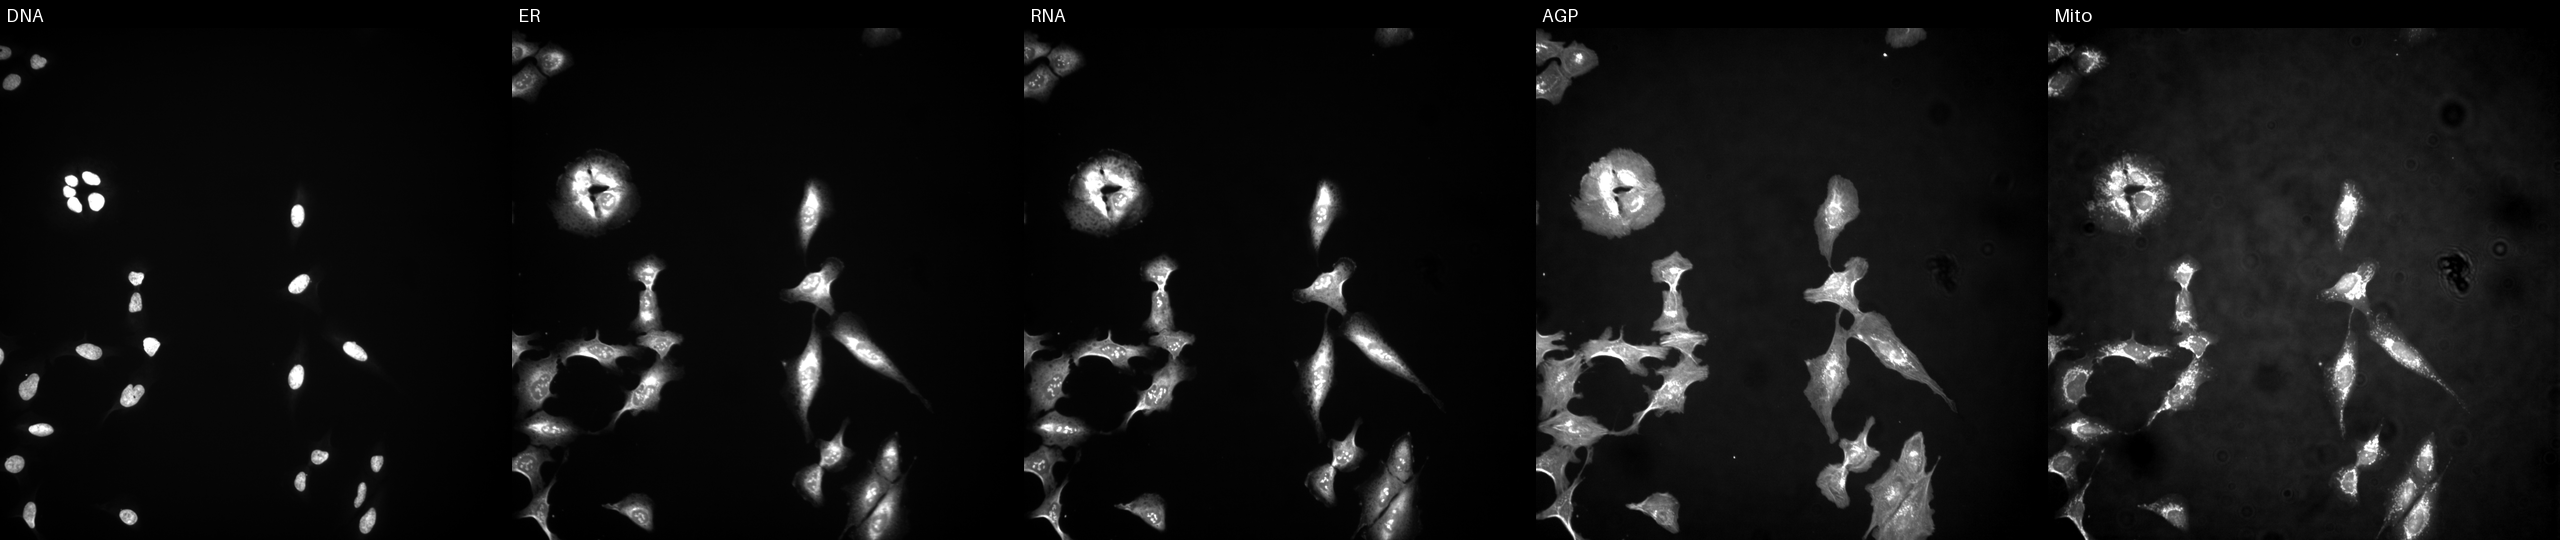
U2OS cells, Cell Painting assay, overexpressing WDR82 via ORF transduction. From left to right: DNA (nuclei); ER (endoplasmic reticulum); RNA (nucleoli and cytoplasmic RNA); AGP (actin cytoskeleton, Golgi, and plasma membrane); Mito (mitochondria). Each panel is percentile-stretched 16-bit fluorescence.